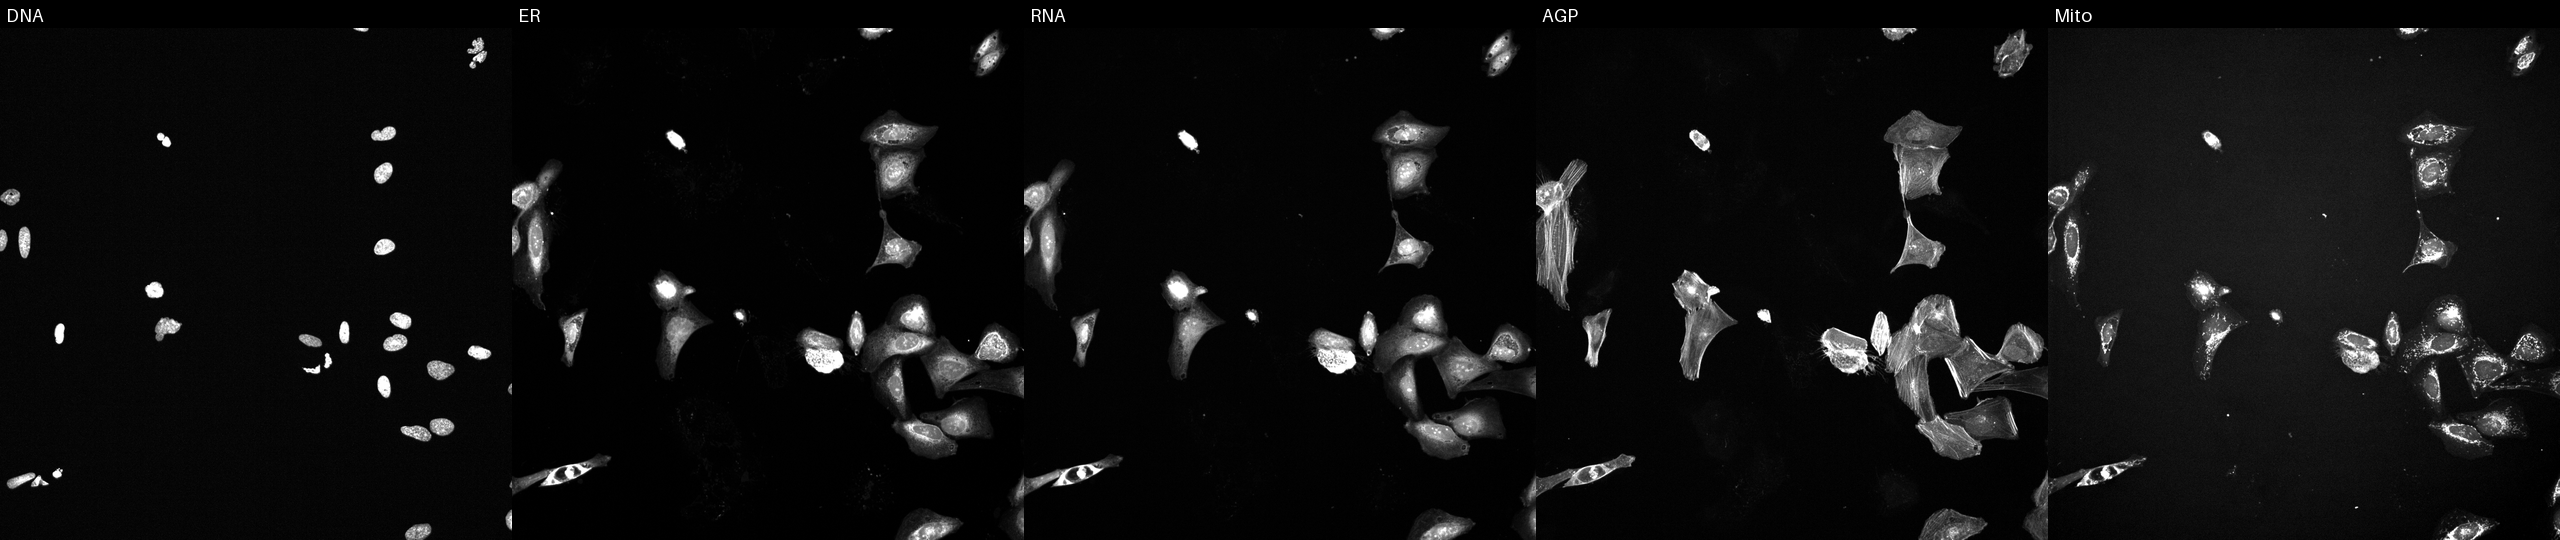
U2OS cells, Cell Painting assay, treated with a small-molecule compound (InChIKey AYCPARAPKDAOEN-UHFFFAOYSA-N). Panels show, left to right, Hoechst 33342, concanavalin A, SYTO 14, phalloidin and WGA, MitoTracker. Each panel is percentile-stretched 16-bit fluorescence.